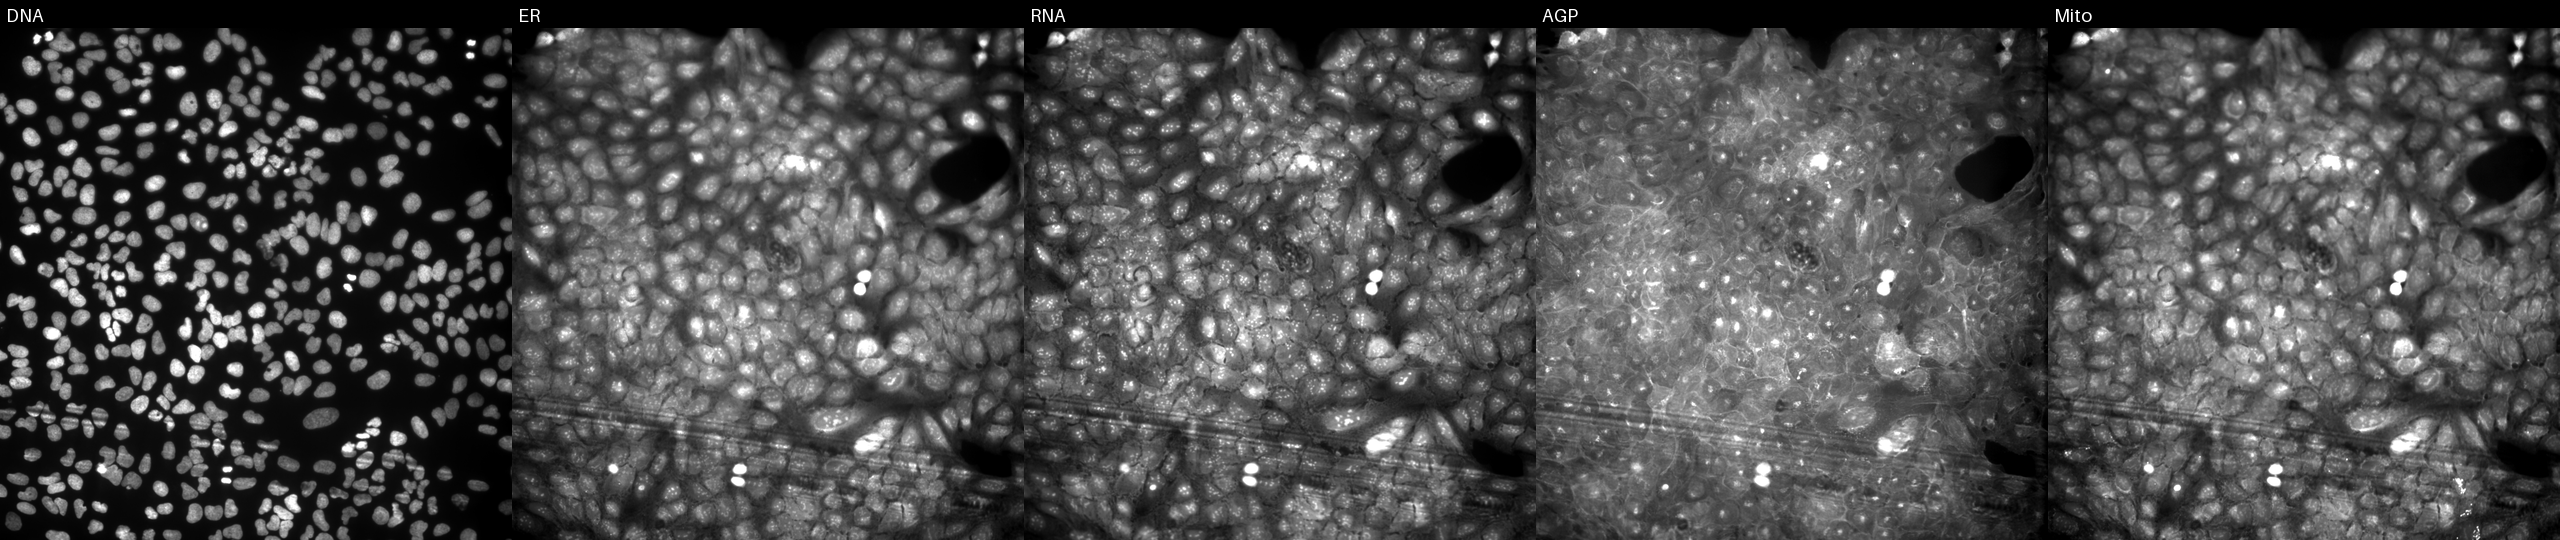
Five-channel Cell Painting image of U2OS cells treated with DMSO vehicle only (negative control). Channels (left→right): DNA (nuclei); ER (endoplasmic reticulum); RNA (nucleoli and cytoplasmic RNA); AGP (actin cytoskeleton, Golgi, and plasma membrane); Mito (mitochondria).